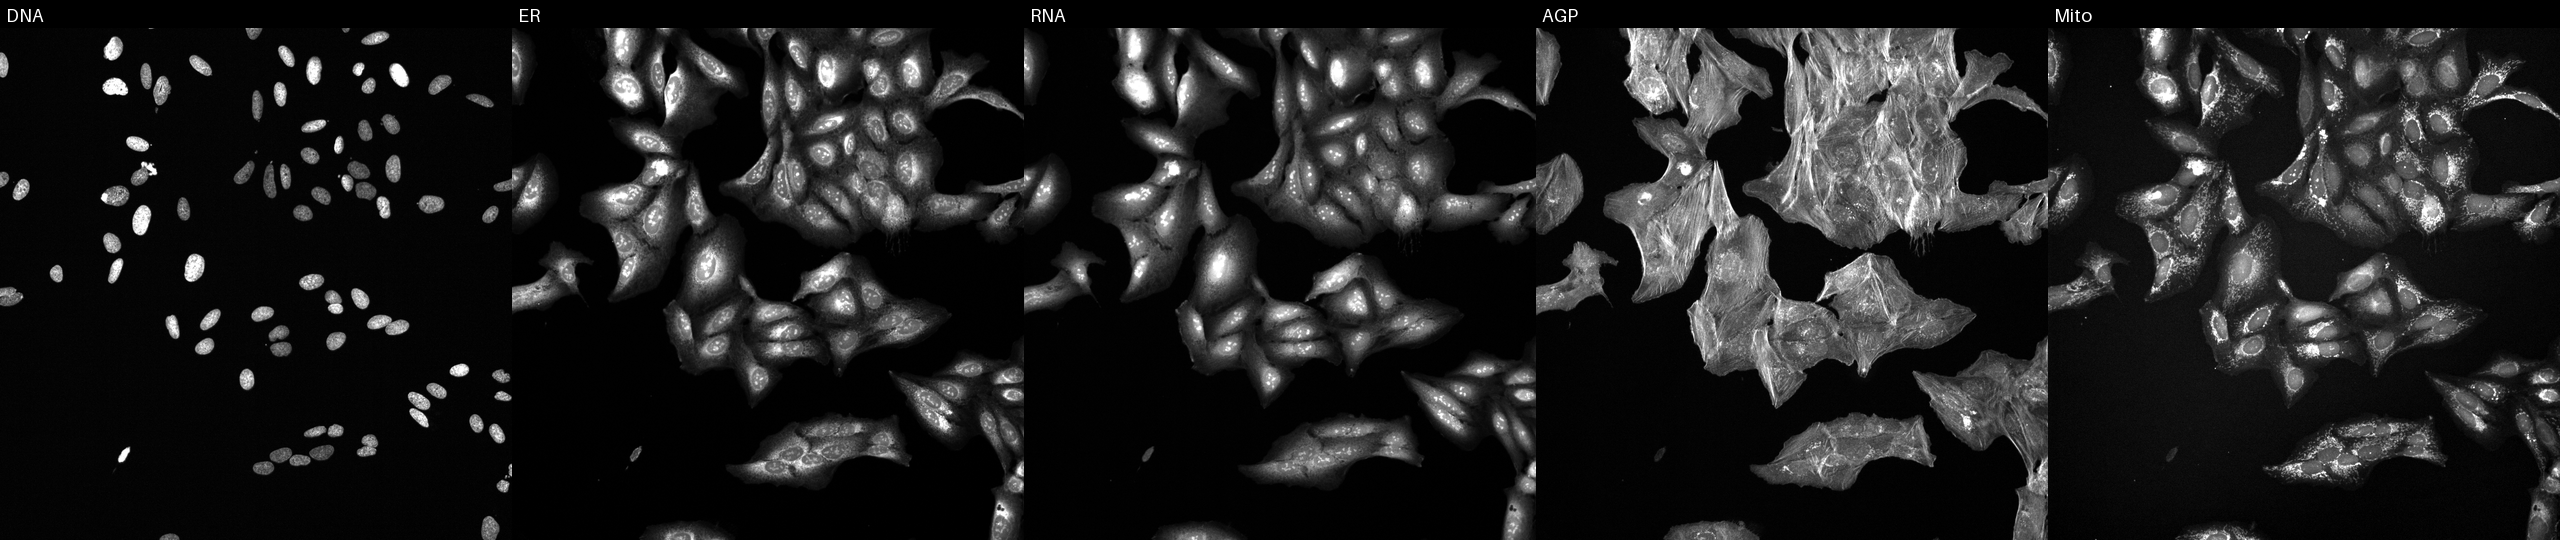
U2OS cells, Cell Painting assay, perturbed with a small-molecule compound (InChIKey RQVGFDBMONQTBC-UHFFFAOYSA-N) (JUMP id JCP2022_080150). From left to right: Hoechst 33342, concanavalin A, SYTO 14, phalloidin and WGA, MitoTracker. Each panel is percentile-stretched 16-bit fluorescence. Source 6, plate 110000293093, well B08.